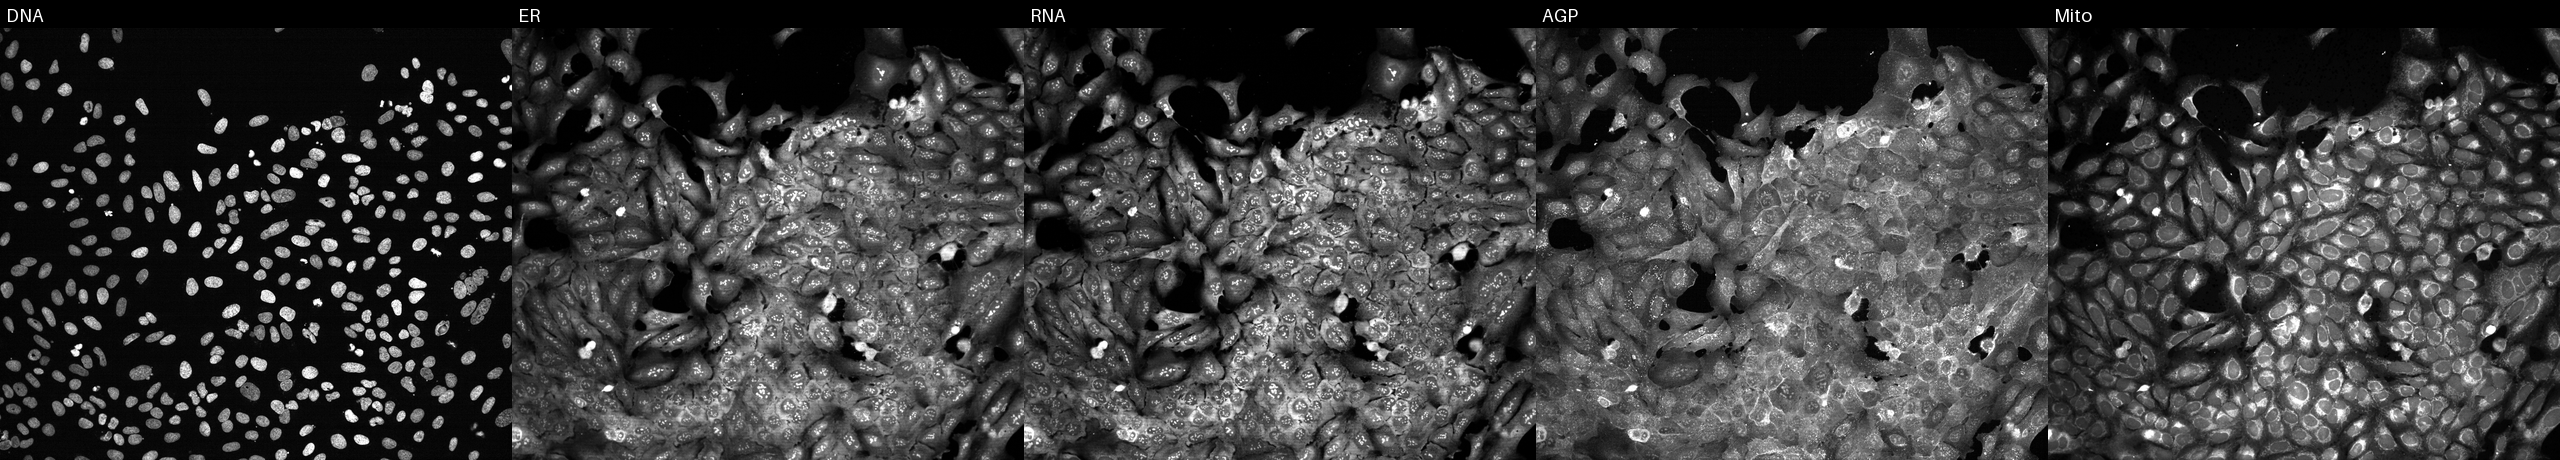
High-content fluorescence microscopy (Cell Painting). Cell line: U2OS. Perturbation: with AMY2B knocked out by CRISPR (JUMP id JCP2022_800446). From left to right: DNA (nuclei); ER (endoplasmic reticulum); RNA (nucleoli and cytoplasmic RNA); AGP (actin cytoskeleton, Golgi, and plasma membrane); Mito (mitochondria). Source 13, plate CP-CC9-R5-01, well D13.